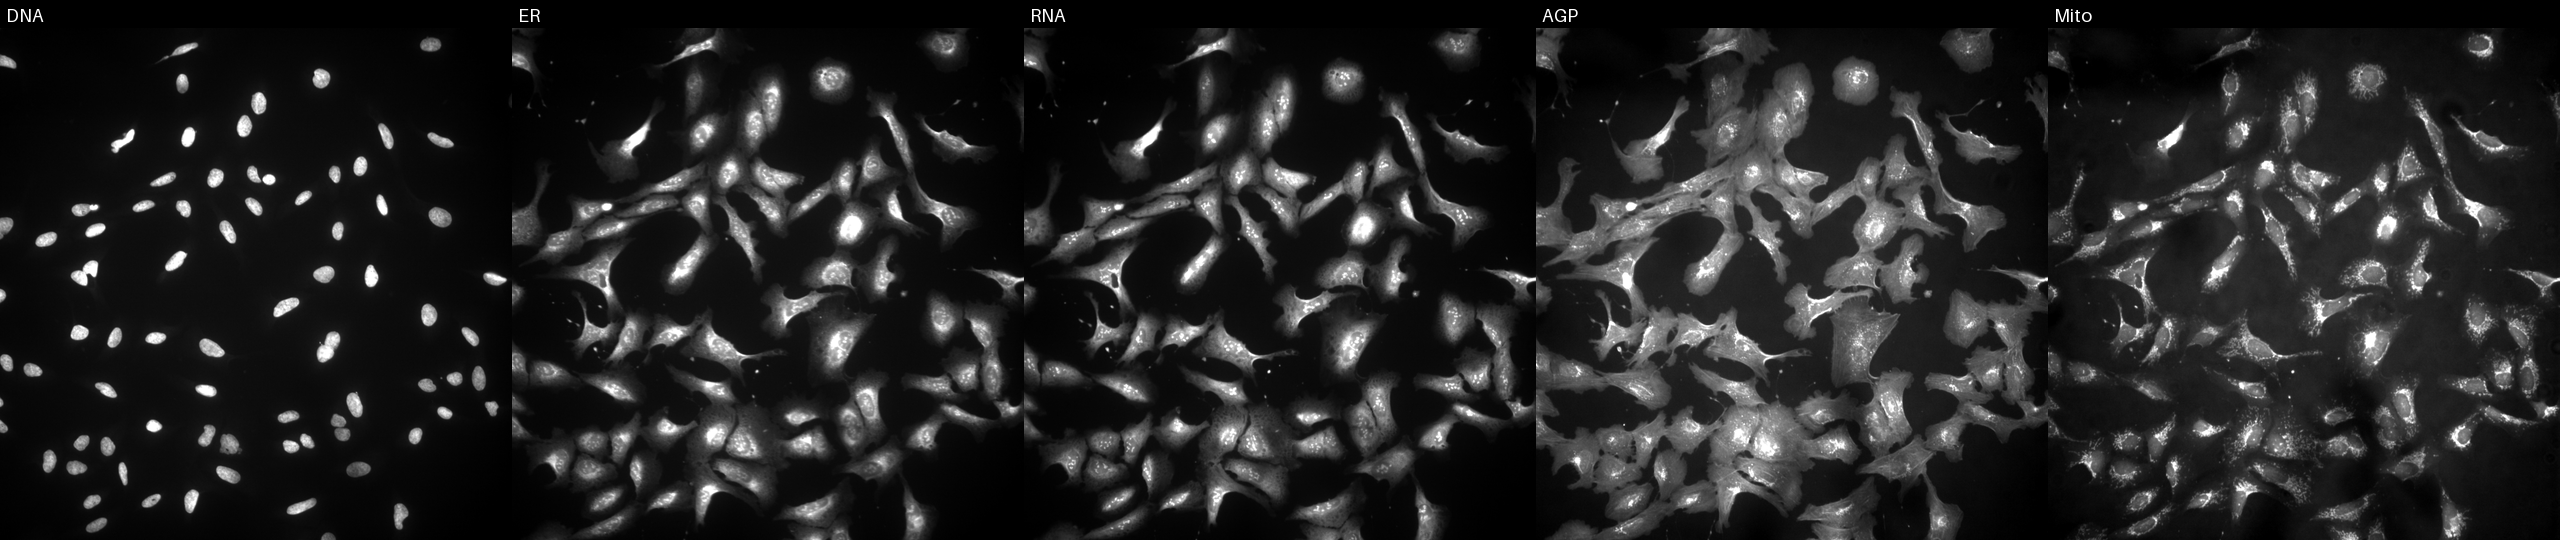
U2OS cells, Cell Painting assay, transduced with an ORF construct for GYG2. Channels (left→right): DNA, ER, RNA, AGP, and Mito. Each panel is percentile-stretched 16-bit fluorescence. Source 4, plate BR00123506, well N11.